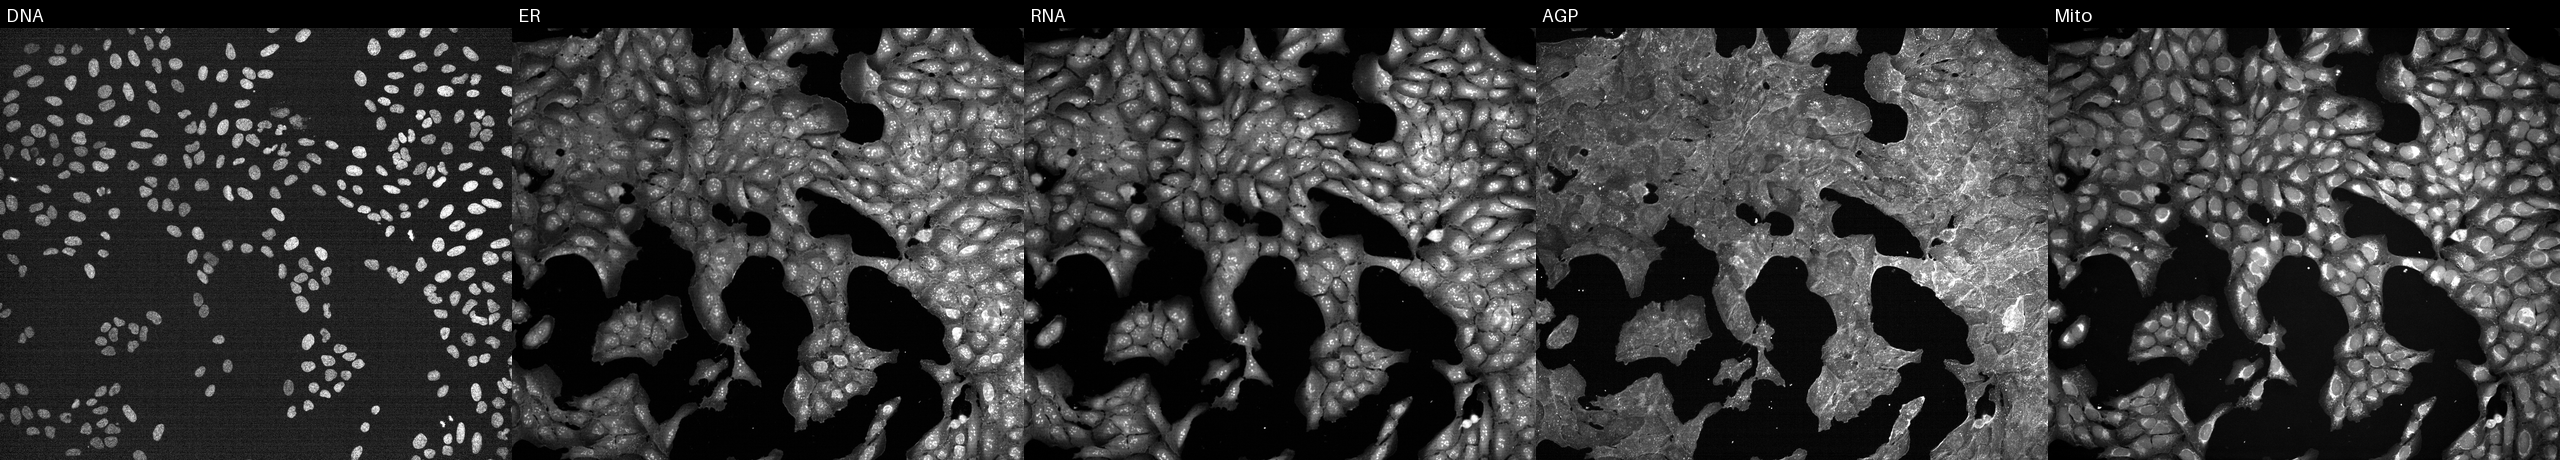
JUMP Cell Painting — TARGET2 plate. U2OS cells exposed to a small-molecule compound (InChIKey PFHDWRIVDDIFRP-UHFFFAOYSA-N). Panels show, left to right, DNA (nuclei); ER (endoplasmic reticulum); RNA (nucleoli and cytoplasmic RNA); AGP (actin cytoskeleton, Golgi, and plasma membrane); Mito (mitochondria). Source 7, plate CP1-SC1-25, well F07.